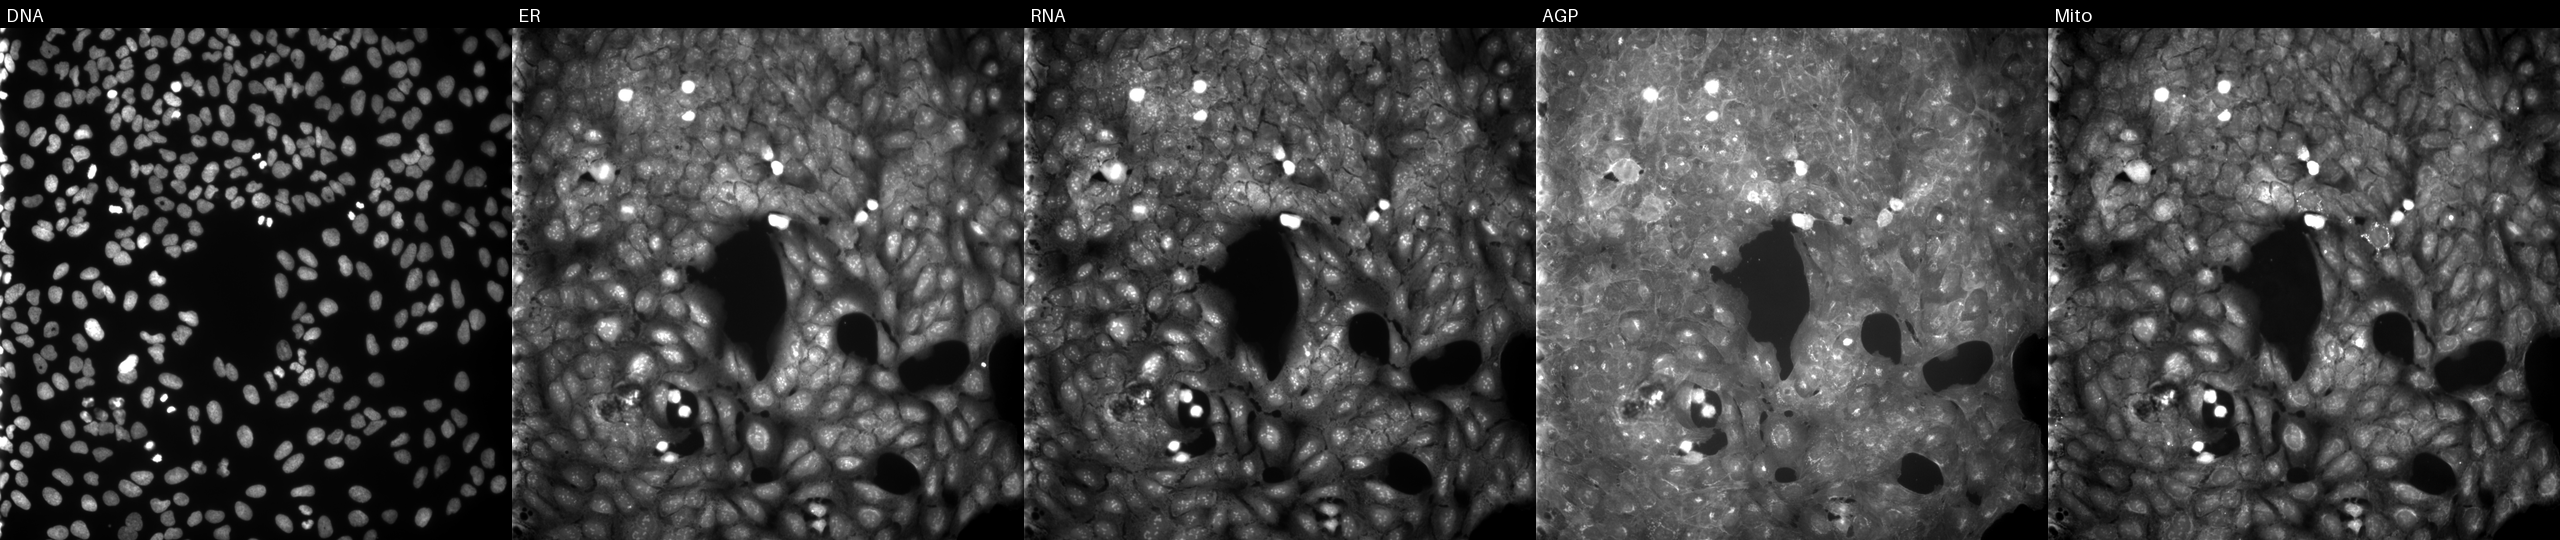
JUMP Cell Painting — COMPOUND plate. U2OS cells treated with a small-molecule compound. Channels (left→right): DNA (nuclei); ER (endoplasmic reticulum); RNA (nucleoli and cytoplasmic RNA); AGP (actin cytoskeleton, Golgi, and plasma membrane); Mito (mitochondria).